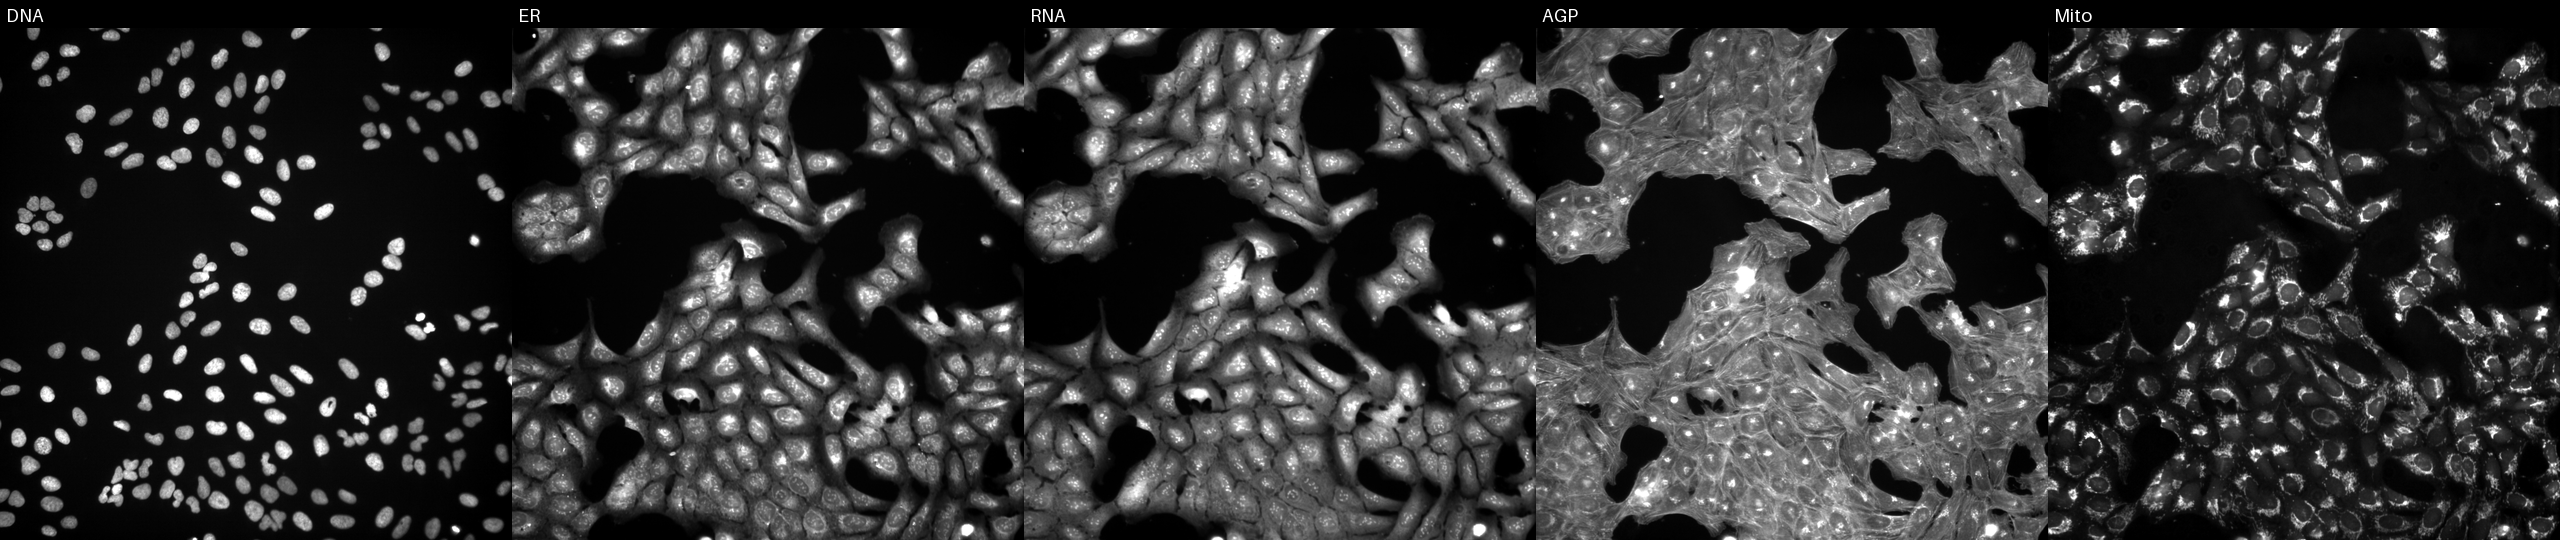
U2OS cells, Cell Painting assay, perturbed with a small-molecule compound (InChIKey ZRALSGWEFCBTJO-UHFFFAOYSA-N) (JUMP id JCP2022_115134). Panels show, left to right, DNA (nuclei); ER (endoplasmic reticulum); RNA (nucleoli and cytoplasmic RNA); AGP (actin cytoskeleton, Golgi, and plasma membrane); Mito (mitochondria). Each panel is percentile-stretched 16-bit fluorescence. Source 3, plate JCPQC053, well I05.